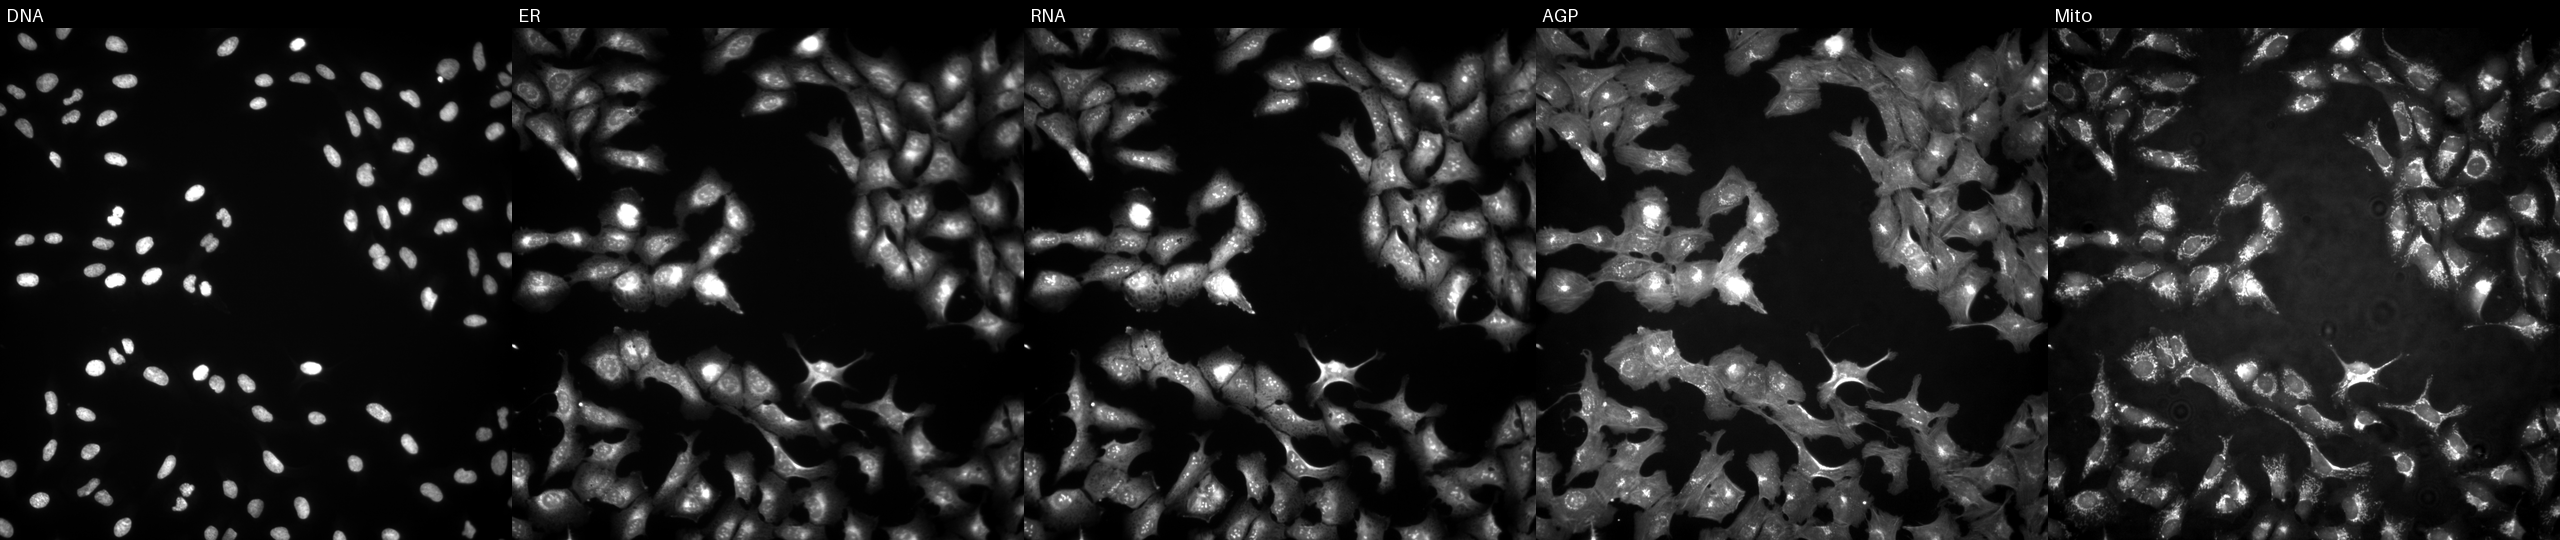
JUMP Cell Painting — ORF plate. U2OS cells overexpressing CCR6 via ORF transduction (JUMP id JCP2022_900305). The five panels, left to right, show DNA (nuclei); ER (endoplasmic reticulum); RNA (nucleoli and cytoplasmic RNA); AGP (actin cytoskeleton, Golgi, and plasma membrane); Mito (mitochondria). Source 4, plate BR00123509, well I23.